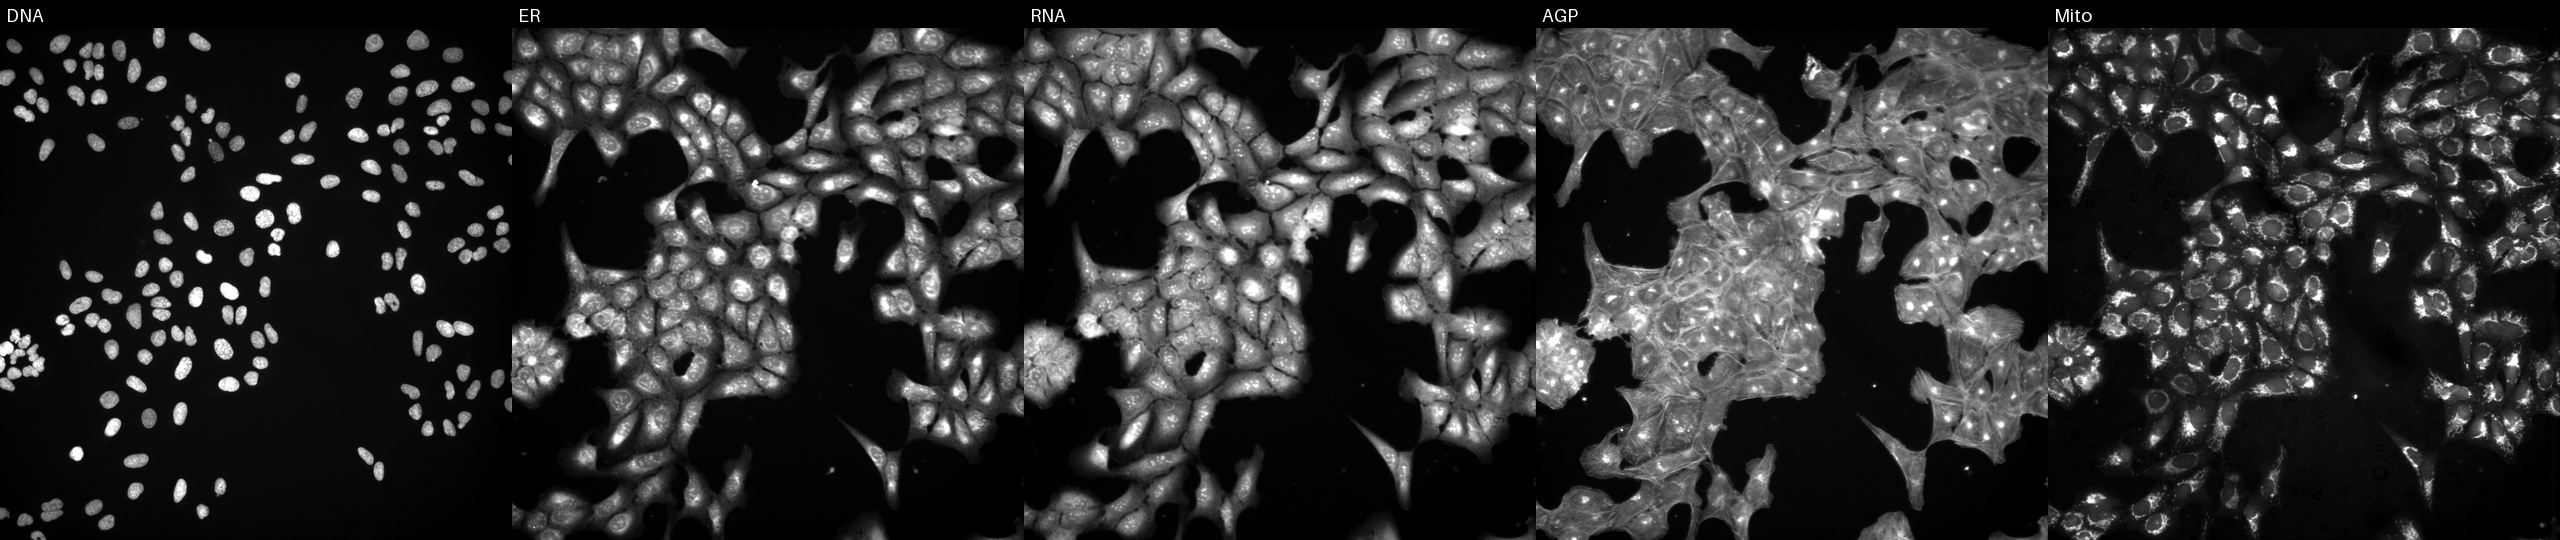
High-content fluorescence microscopy (Cell Painting). Cell line: U2OS. Perturbation: treated with DMSO vehicle only (negative control). The five panels, left to right, show DNA, ER, RNA, AGP, and Mito.